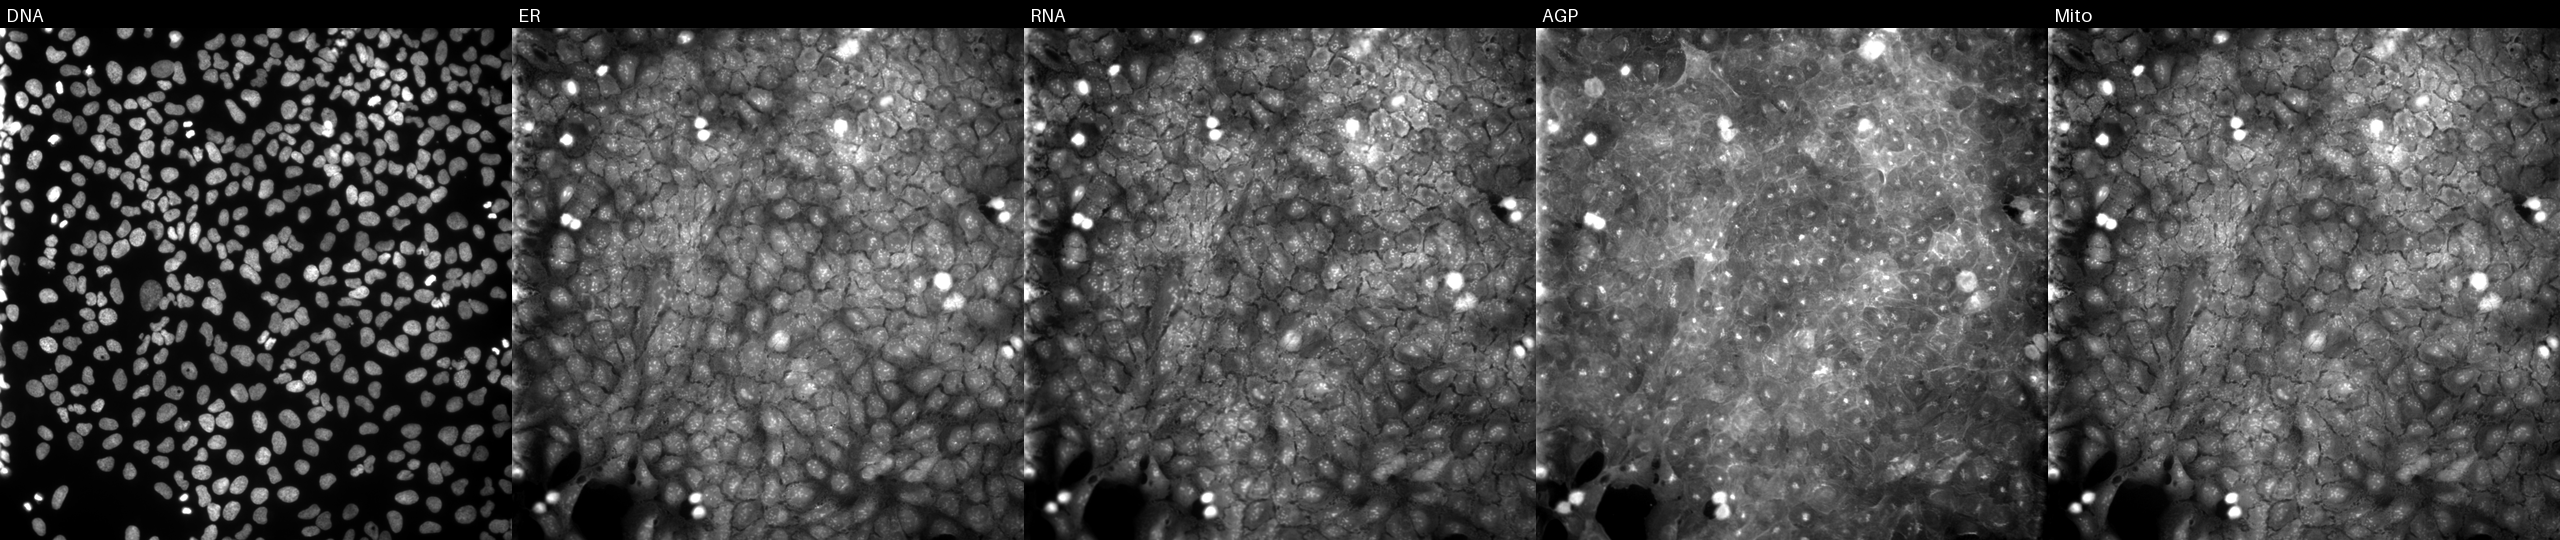
High-content fluorescence microscopy (Cell Painting). Cell line: U2OS. Perturbation: treated with a small-molecule compound (InChIKey QXPBMTMASAVULQ-UHFFFAOYSA-N) (JUMP id JCP2022_076554). Panels show, left to right, DNA (nuclei); ER (endoplasmic reticulum); RNA (nucleoli and cytoplasmic RNA); AGP (actin cytoskeleton, Golgi, and plasma membrane); Mito (mitochondria).